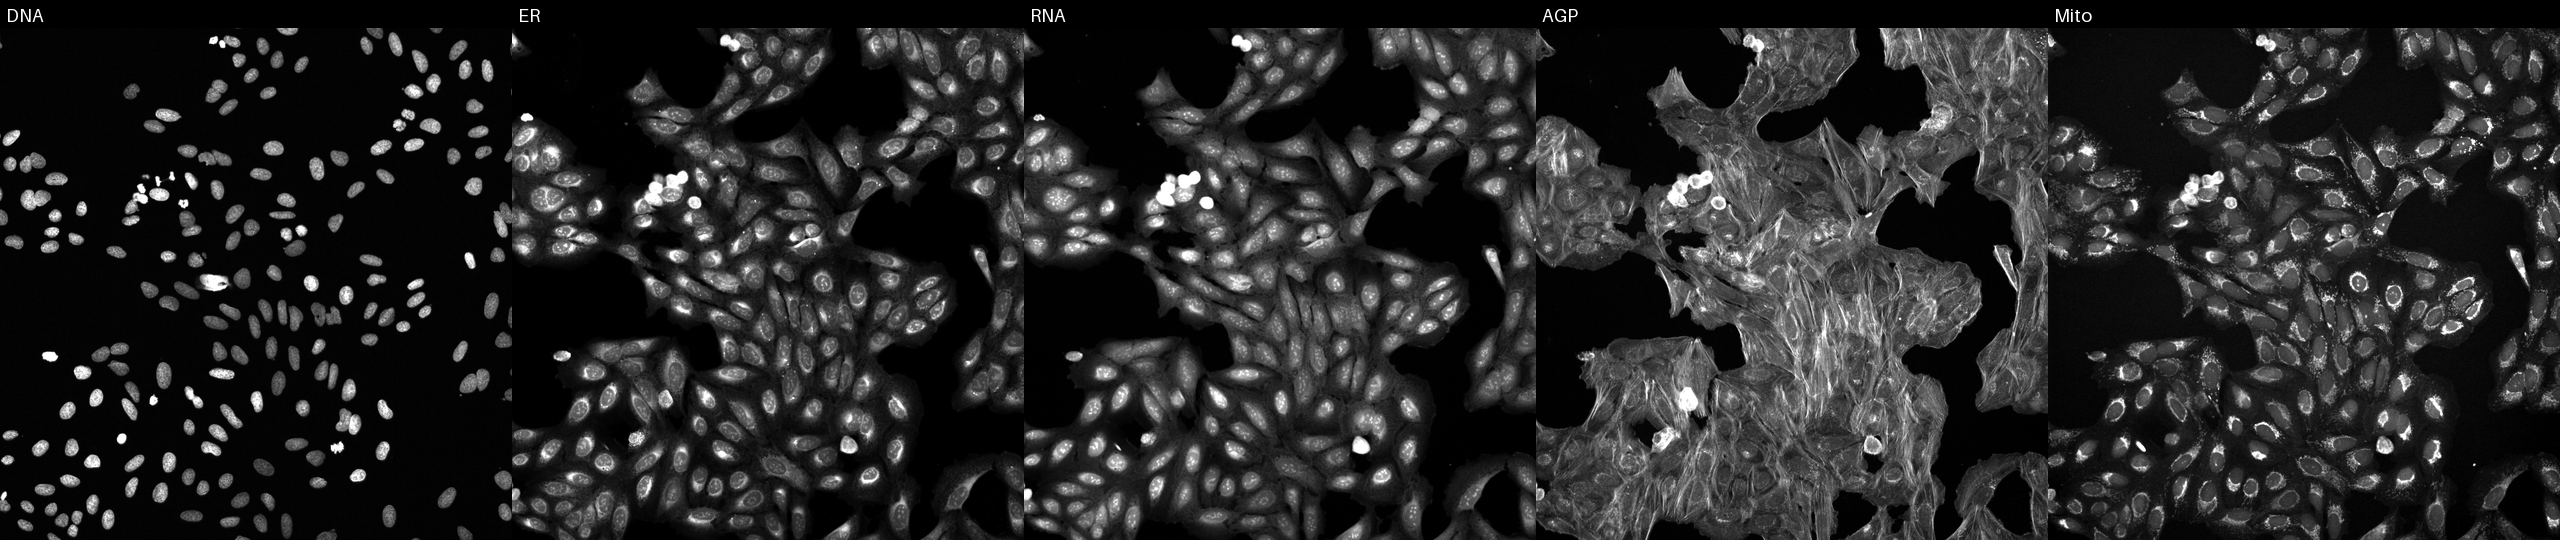
This image strip shows the five Cell Painting channels for a single field of U2OS cells exposed to a small-molecule compound (InChIKey ZCUUCRSWCLWEDA-UHFFFAOYSA-N). From left to right: DNA, ER, RNA, AGP, and Mito.